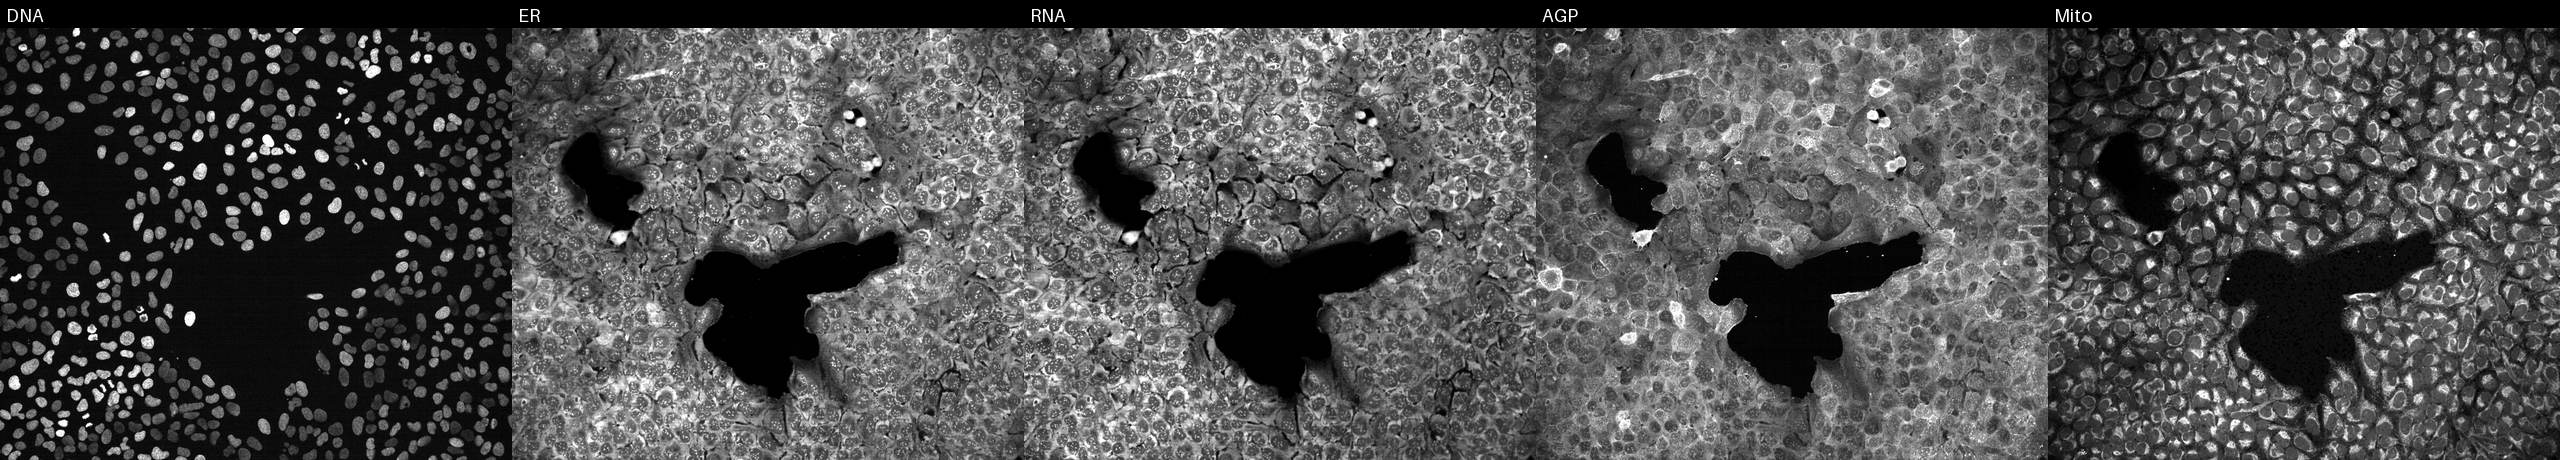
Panels show, left to right, DNA (nuclei); ER (endoplasmic reticulum); RNA (nucleoli and cytoplasmic RNA); AGP (actin cytoskeleton, Golgi, and plasma membrane); Mito (mitochondria). U2OS osteosarcoma cells exposed to the positive-control compound dexamethasone (JUMP id JCP2022_025848). Cell Painting assay, JUMP-CP dataset. Source 13, plate CP-CC9-R4-03, well G24.